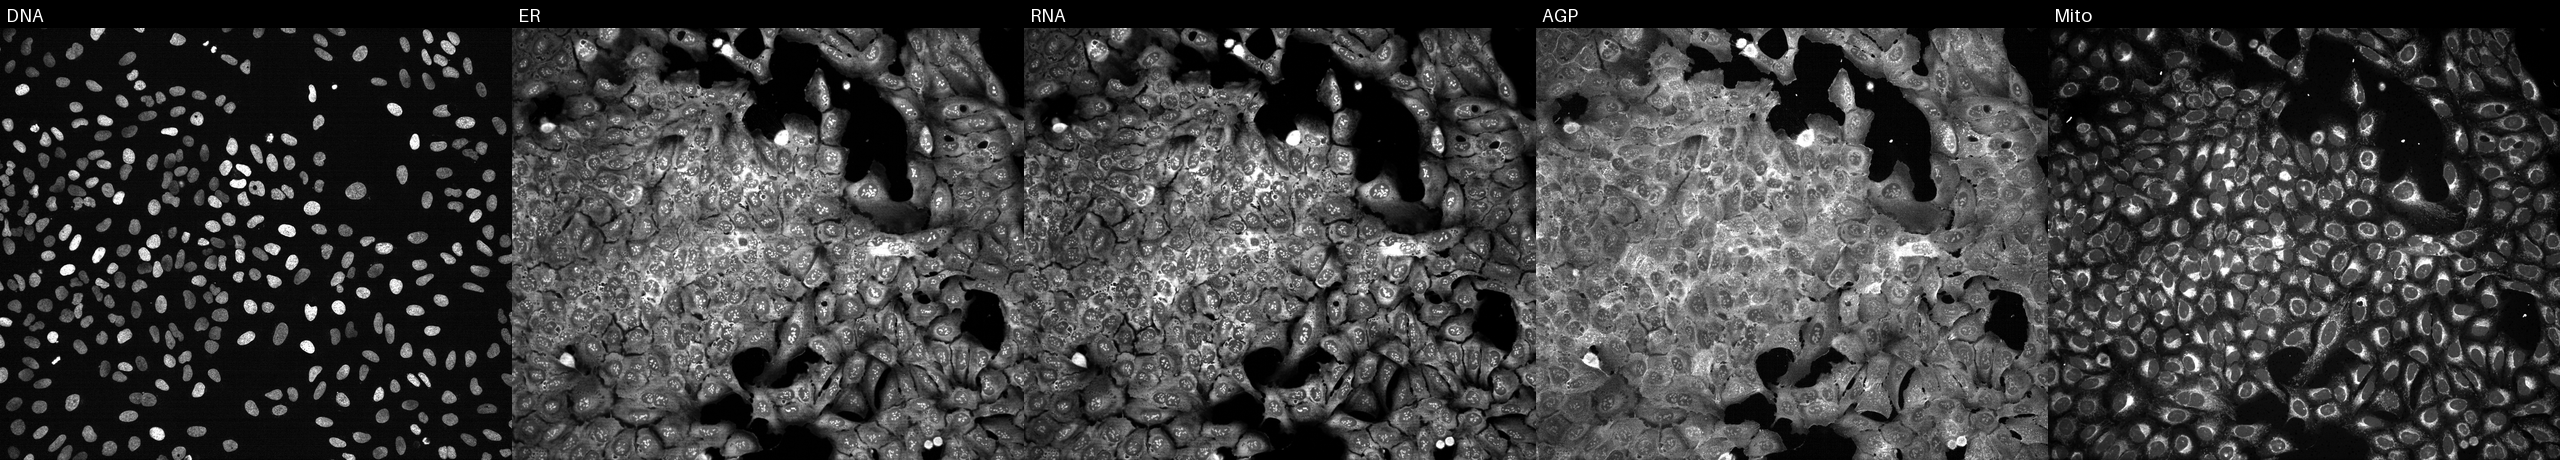
Five-channel Cell Painting image of U2OS cells with FGF11 knocked out by CRISPR. The five panels, left to right, show Hoechst 33342, concanavalin A, SYTO 14, phalloidin and WGA, MitoTracker. Source 13, plate CP-CC9-R3-01, well F13.